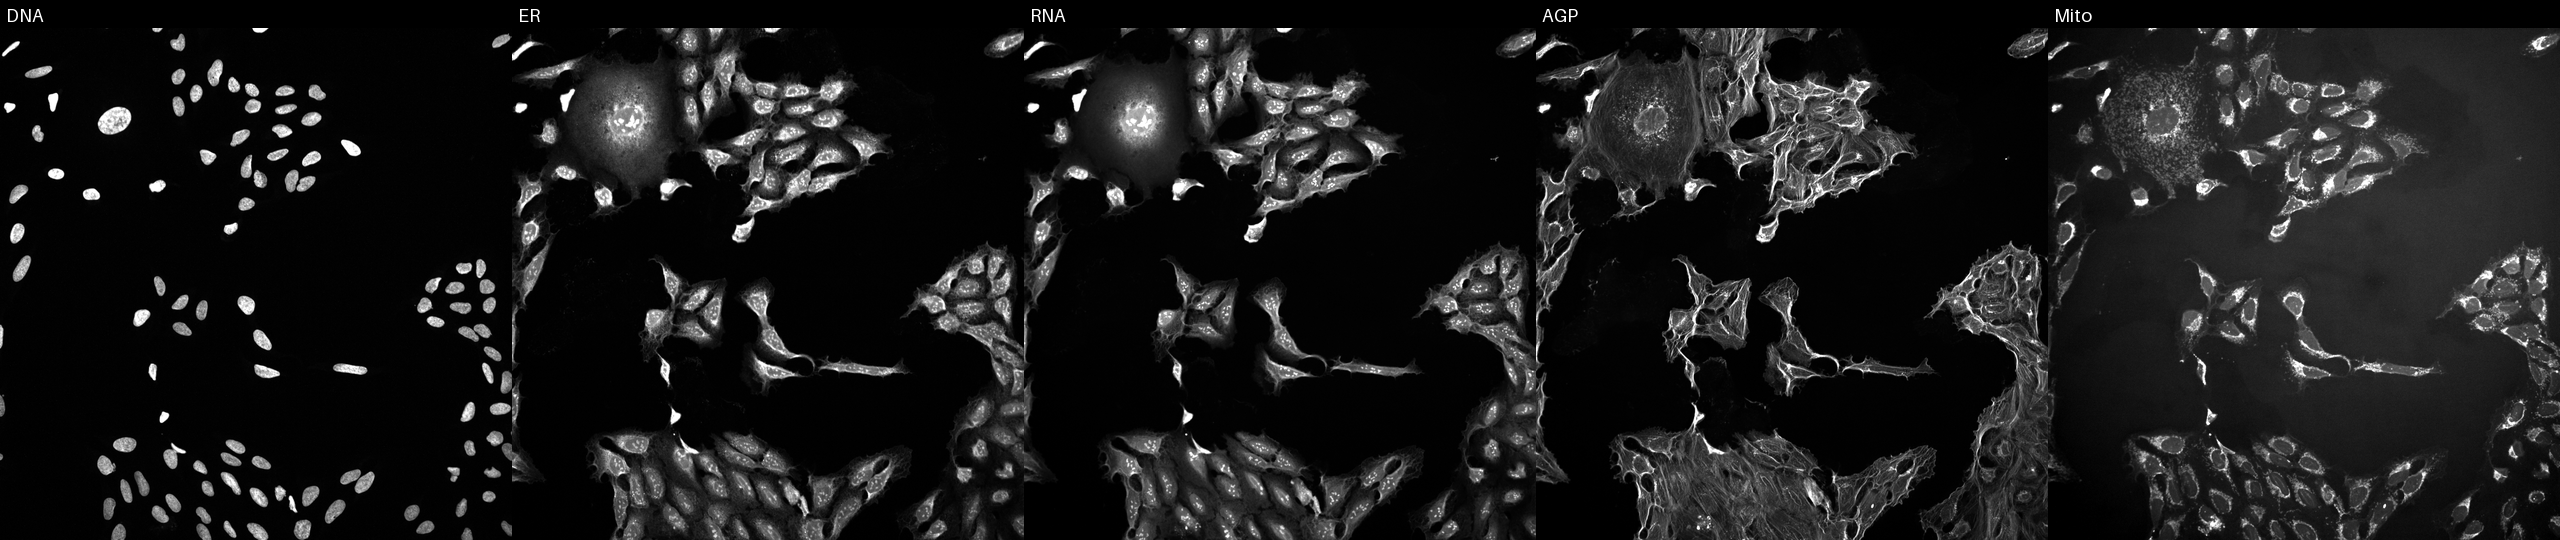
This image strip shows the five Cell Painting channels for a single field of U2OS cells exposed to a small-molecule compound (InChIKey AZYDQCGCBQYFSE-UHFFFAOYSA-N) (JUMP id JCP2022_004940). From left to right: DNA, ER, RNA, AGP, and Mito. Source 10, plate Dest210726-160150, well A13.